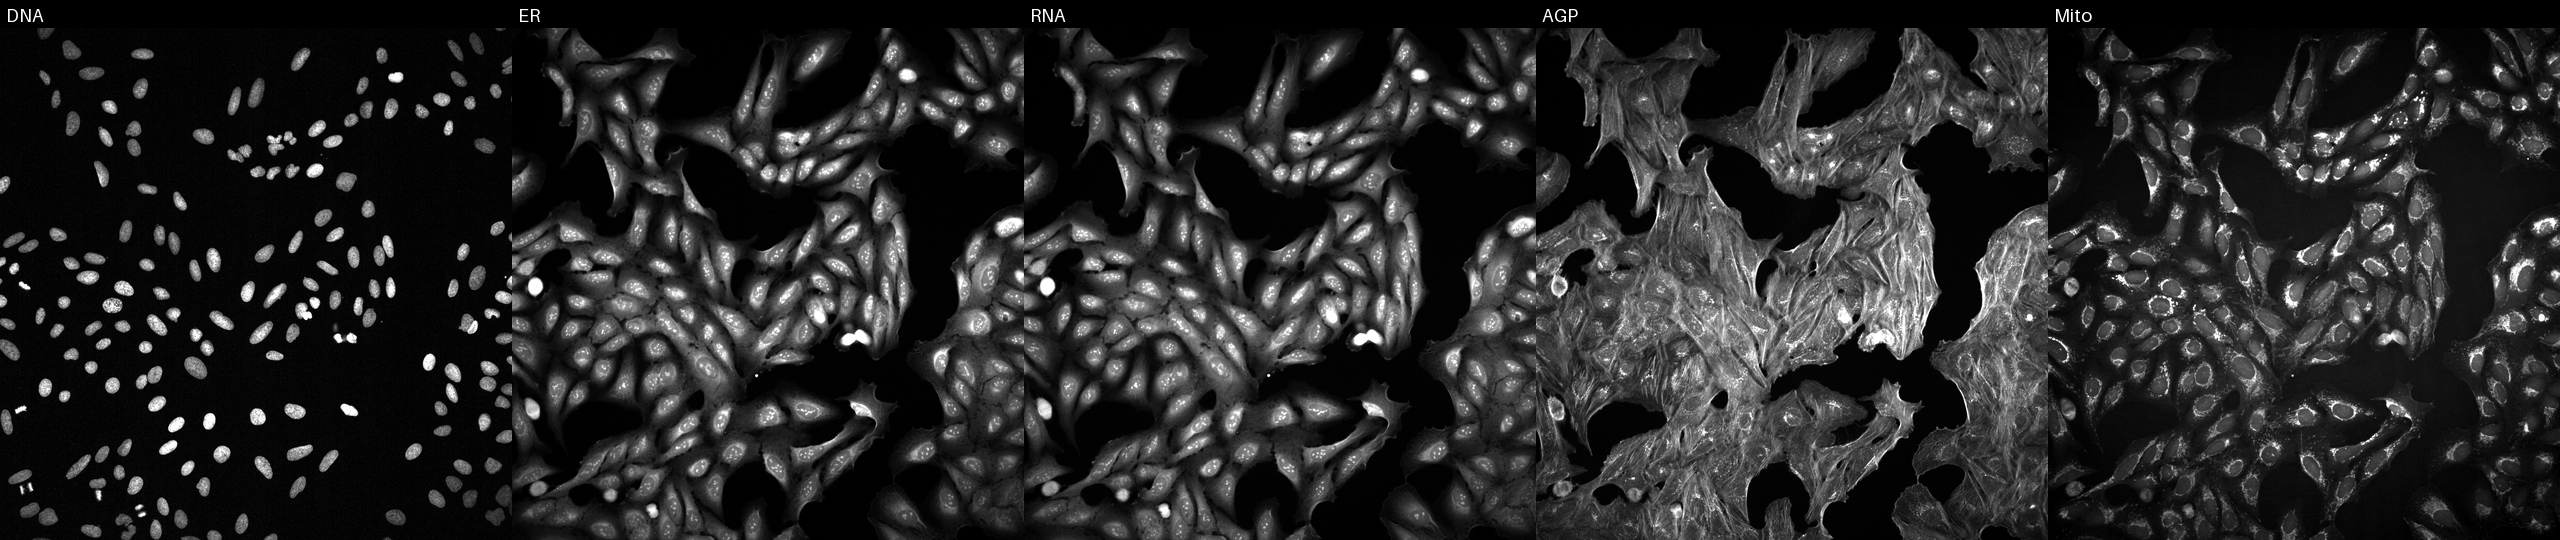
Channels (left→right): DNA, ER, RNA, AGP, and Mito. U2OS osteosarcoma cells exposed to DMSO alone as a negative control. Cell Painting assay, JUMP-CP dataset.